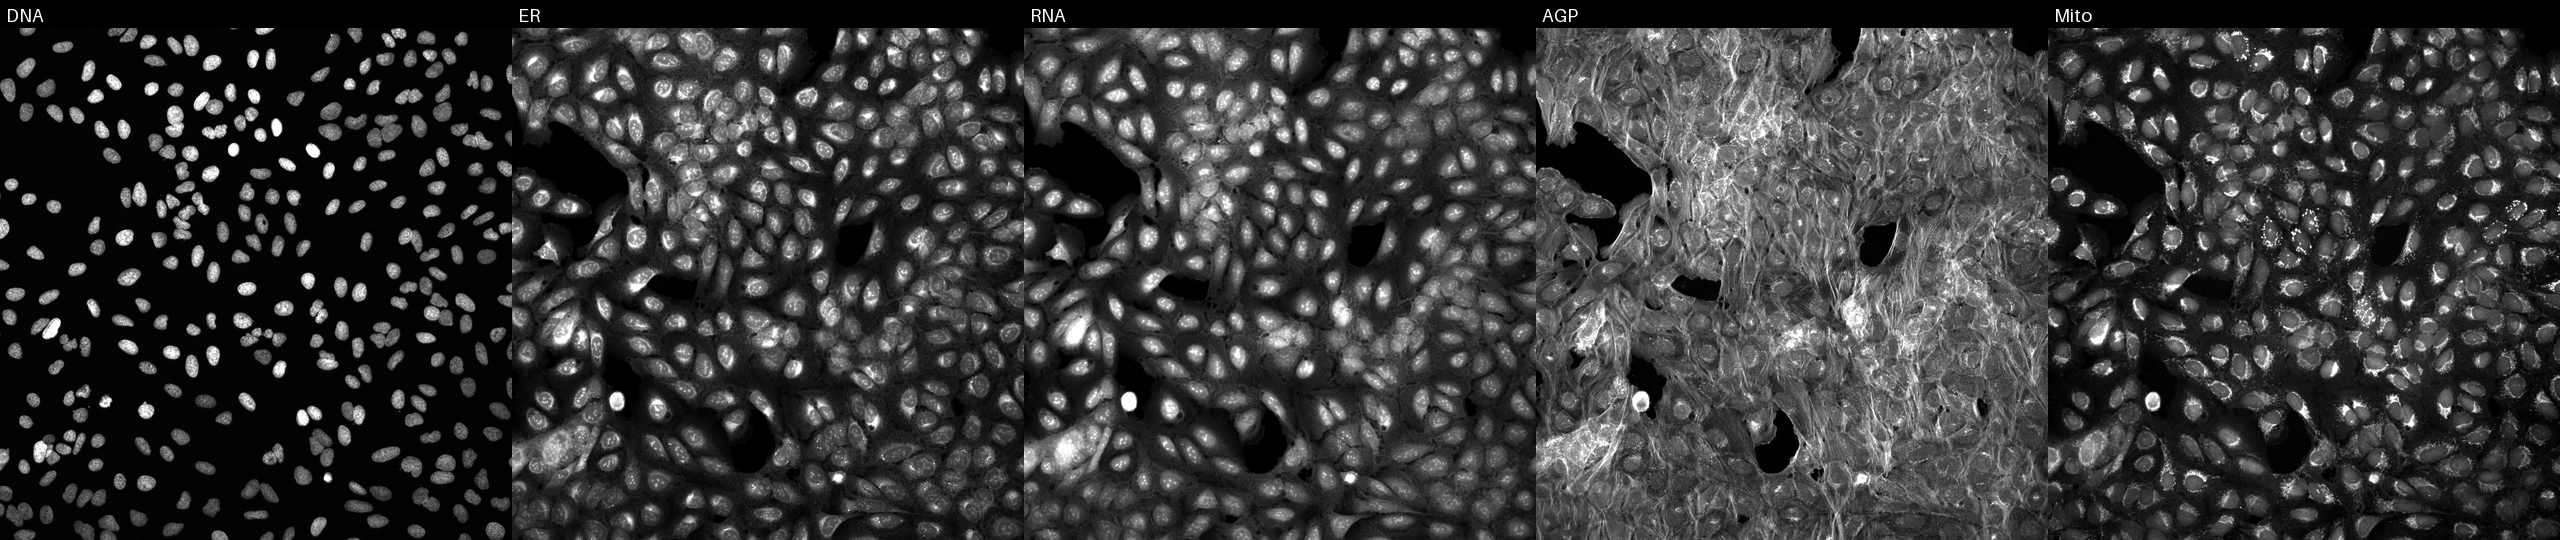
Channels (left→right): Hoechst 33342, concanavalin A, SYTO 14, phalloidin and WGA, MitoTracker. U2OS osteosarcoma cells perturbed with a small-molecule compound [SMILES: O=C(O)c1ccc2c(c1)C(=O)N(c1cccc(Oc3ccc([N+](=O)[O-])cc3)c1)C2=O]. Cell Painting assay, JUMP-CP dataset. Source 6, plate 110000294901, well B11.